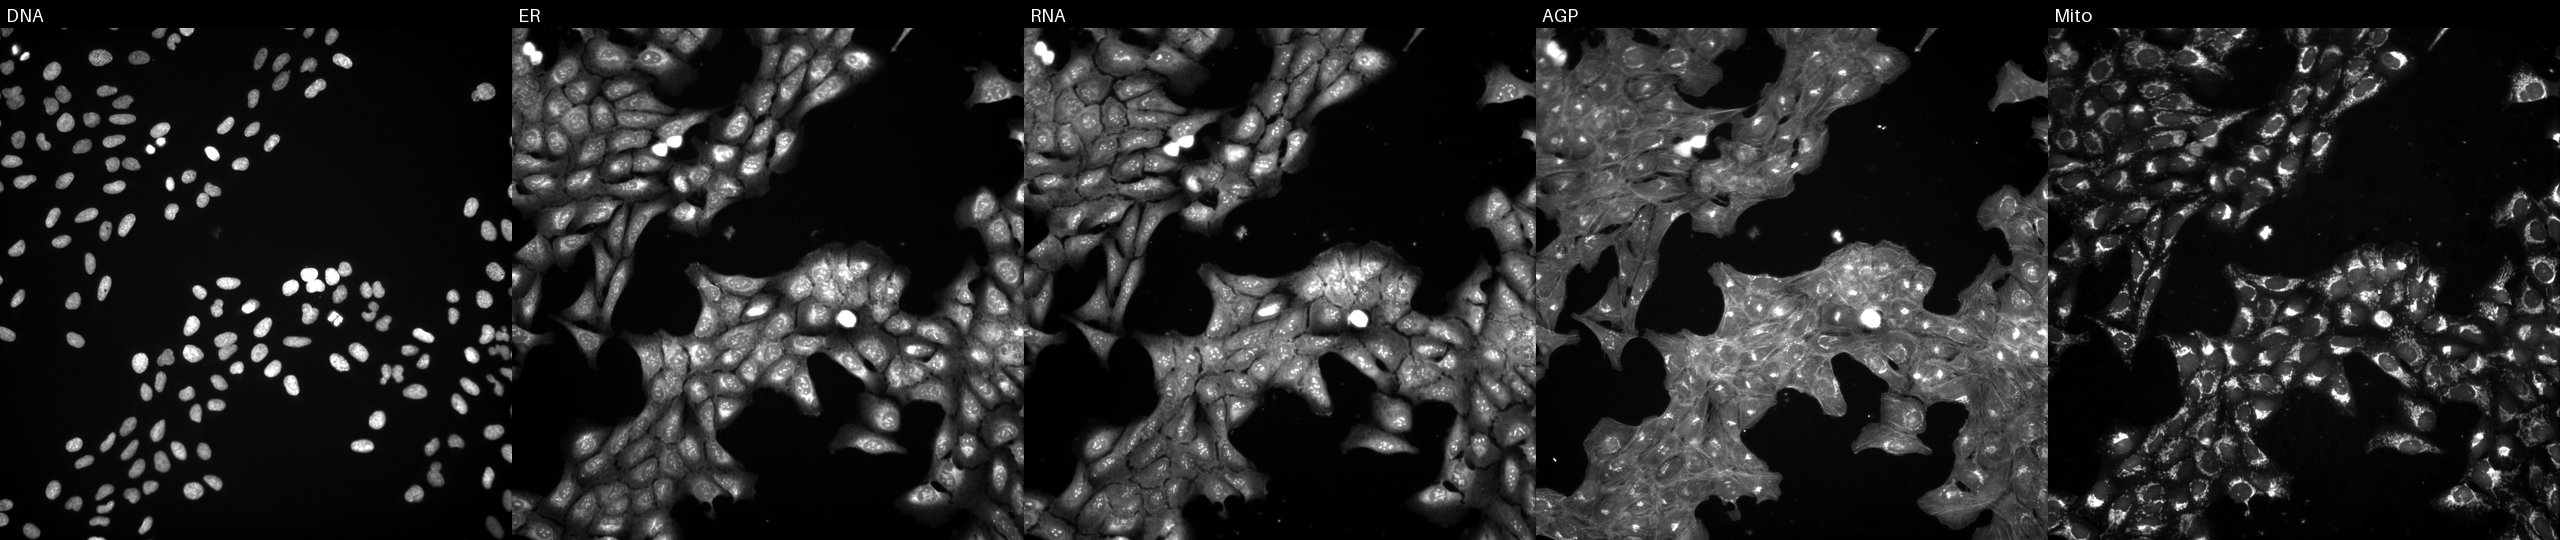
From left to right: DNA (nuclei); ER (endoplasmic reticulum); RNA (nucleoli and cytoplasmic RNA); AGP (actin cytoskeleton, Golgi, and plasma membrane); Mito (mitochondria). U2OS osteosarcoma cells exposed to a small-molecule compound (JUMP id JCP2022_067466). Cell Painting assay, JUMP-CP dataset.